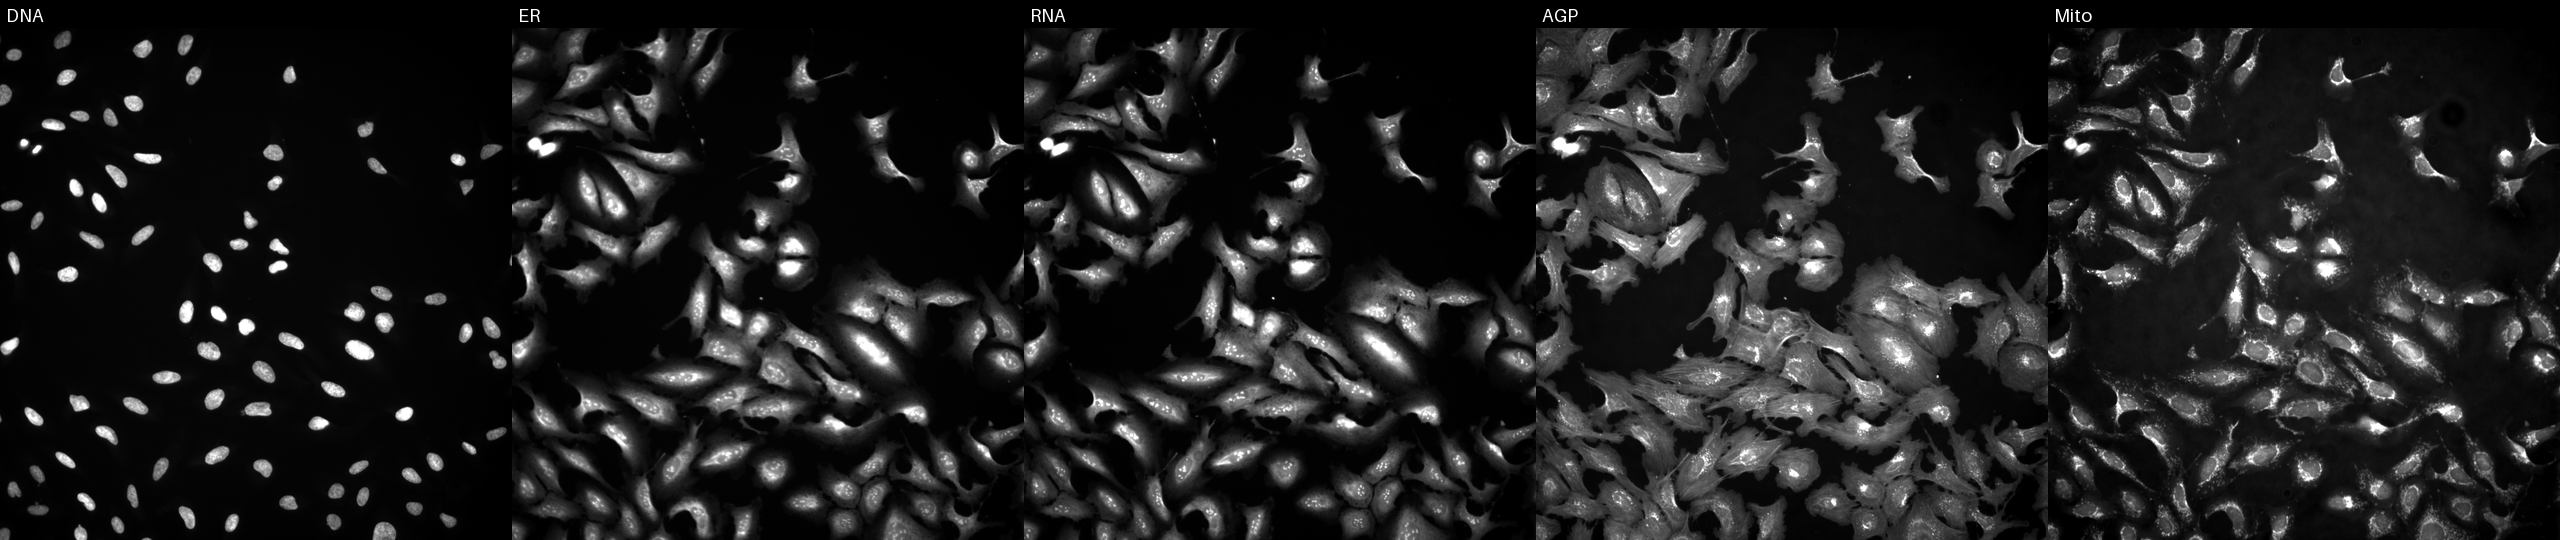
High-content fluorescence microscopy (Cell Painting). Cell line: U2OS. Perturbation: transduced with an ORF construct for INSRR. The five panels, left to right, show Hoechst 33342, concanavalin A, SYTO 14, phalloidin and WGA, MitoTracker. Source 4, plate BR00123945, well I02.